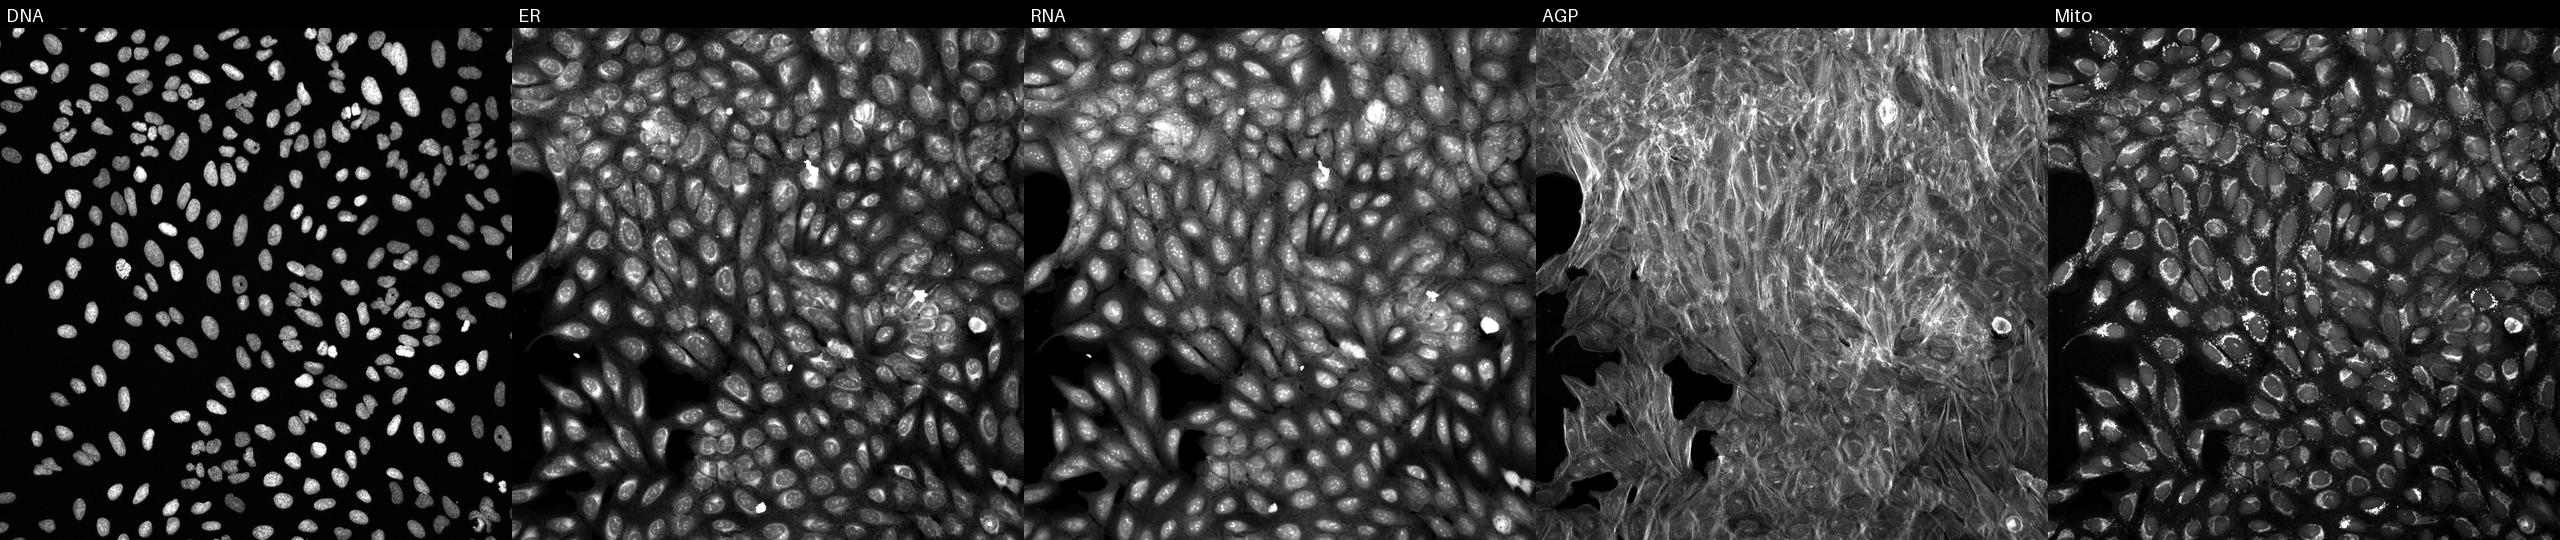
From left to right: DNA, ER, RNA, AGP, and Mito. U2OS osteosarcoma cells exposed to a small-molecule compound (JUMP id JCP2022_046649). Cell Painting assay, JUMP-CP dataset. Source 6, plate 110000293081, well N13.